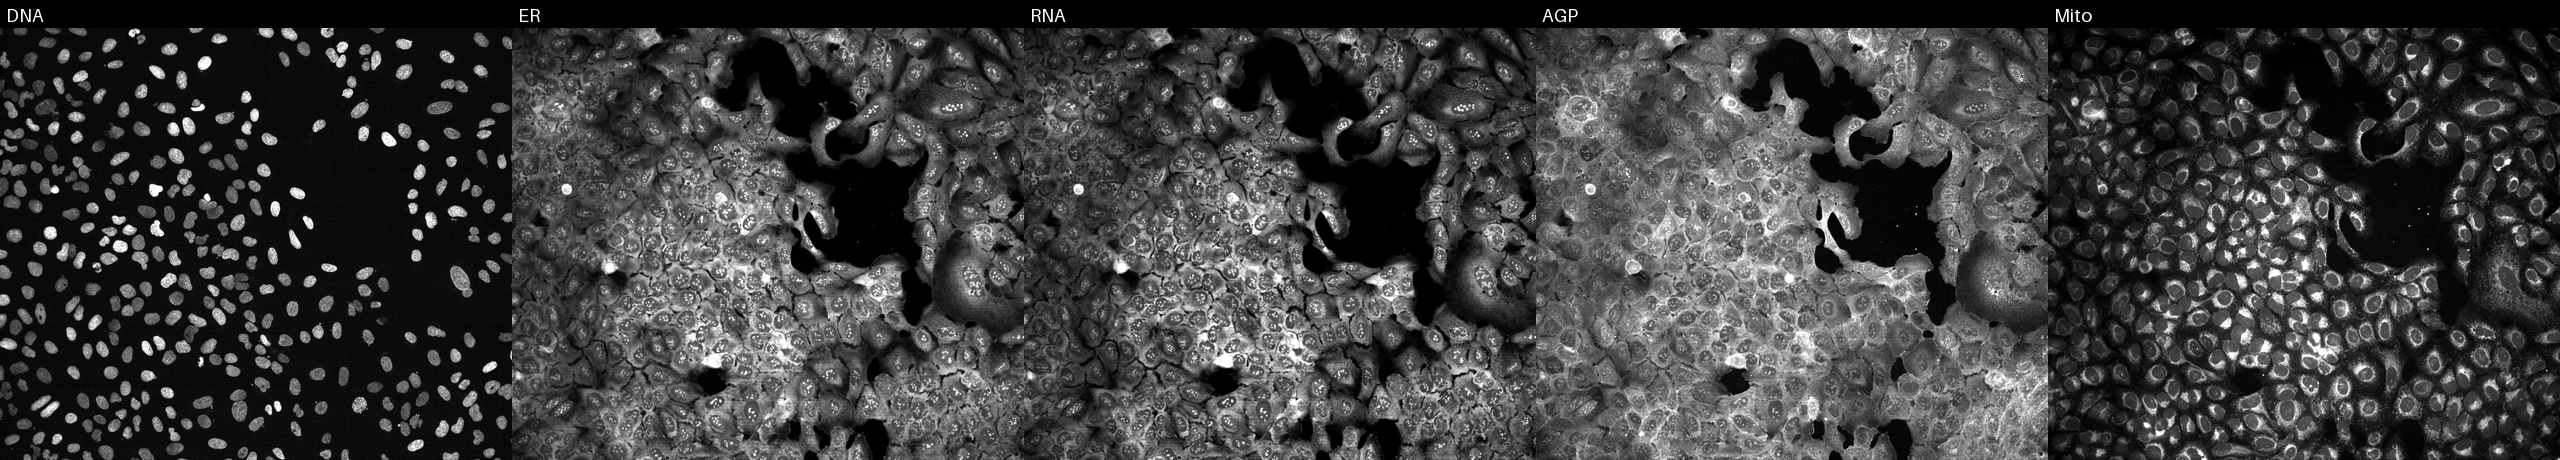
Five-channel Cell Painting image of U2OS cells following CRISPR knockout of CD5L (JUMP id JCP2022_801161). Panels show, left to right, DNA (nuclei); ER (endoplasmic reticulum); RNA (nucleoli and cytoplasmic RNA); AGP (actin cytoskeleton, Golgi, and plasma membrane); Mito (mitochondria).